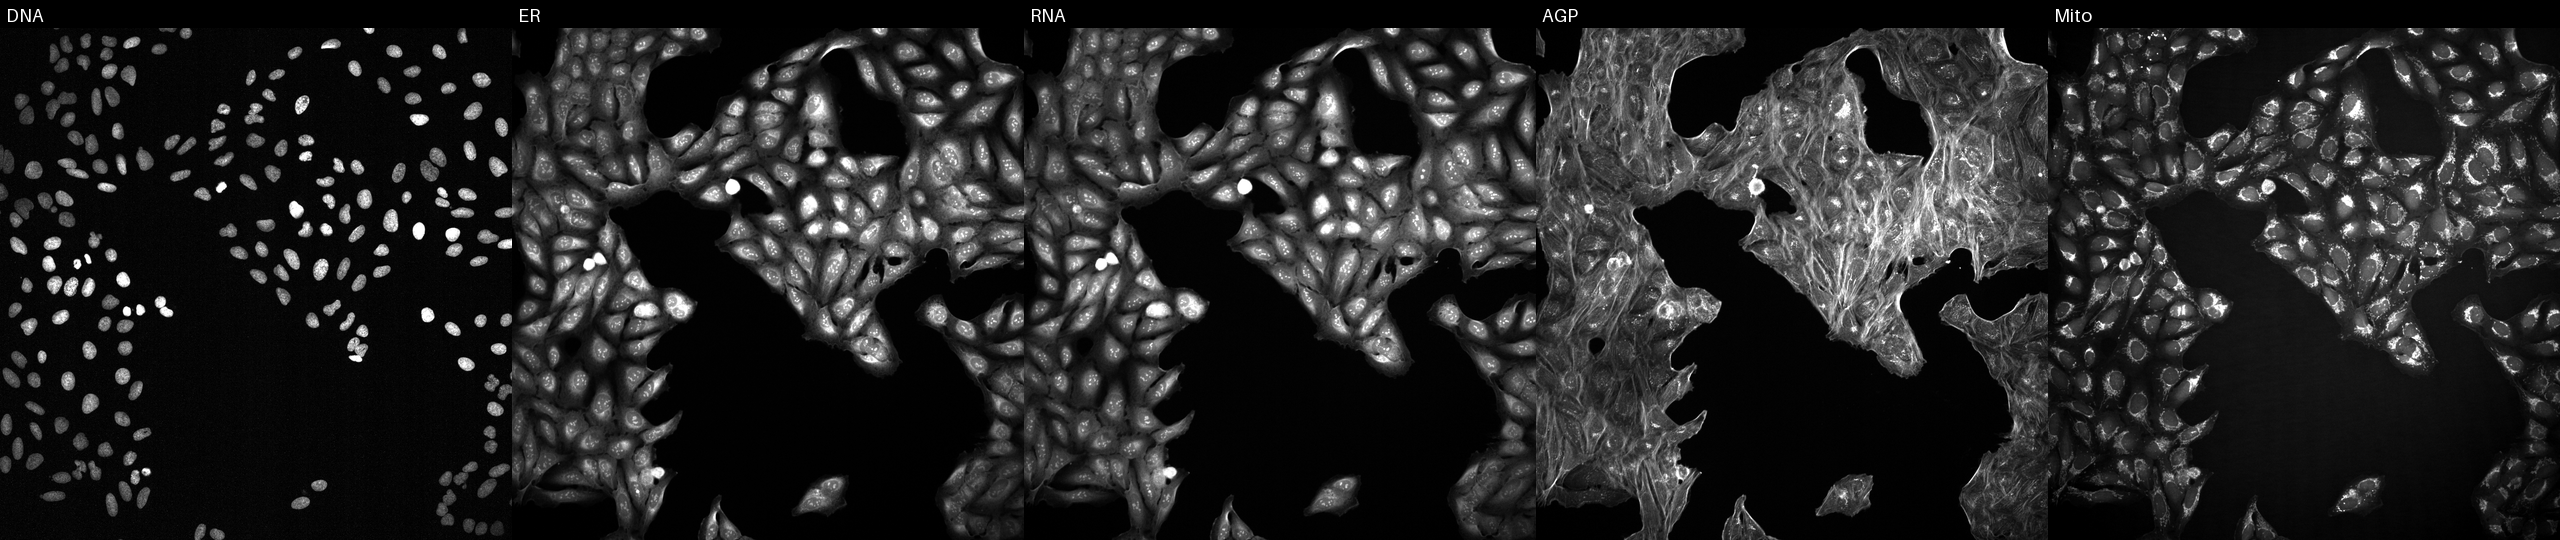
U2OS cells, Cell Painting assay, perturbed with a small-molecule compound (InChIKey SZBGQDXLNMELTB-UHFFFAOYSA-N) (JUMP id JCP2022_086505). The five panels, left to right, show DNA, ER, RNA, AGP, and Mito. Each panel is percentile-stretched 16-bit fluorescence.